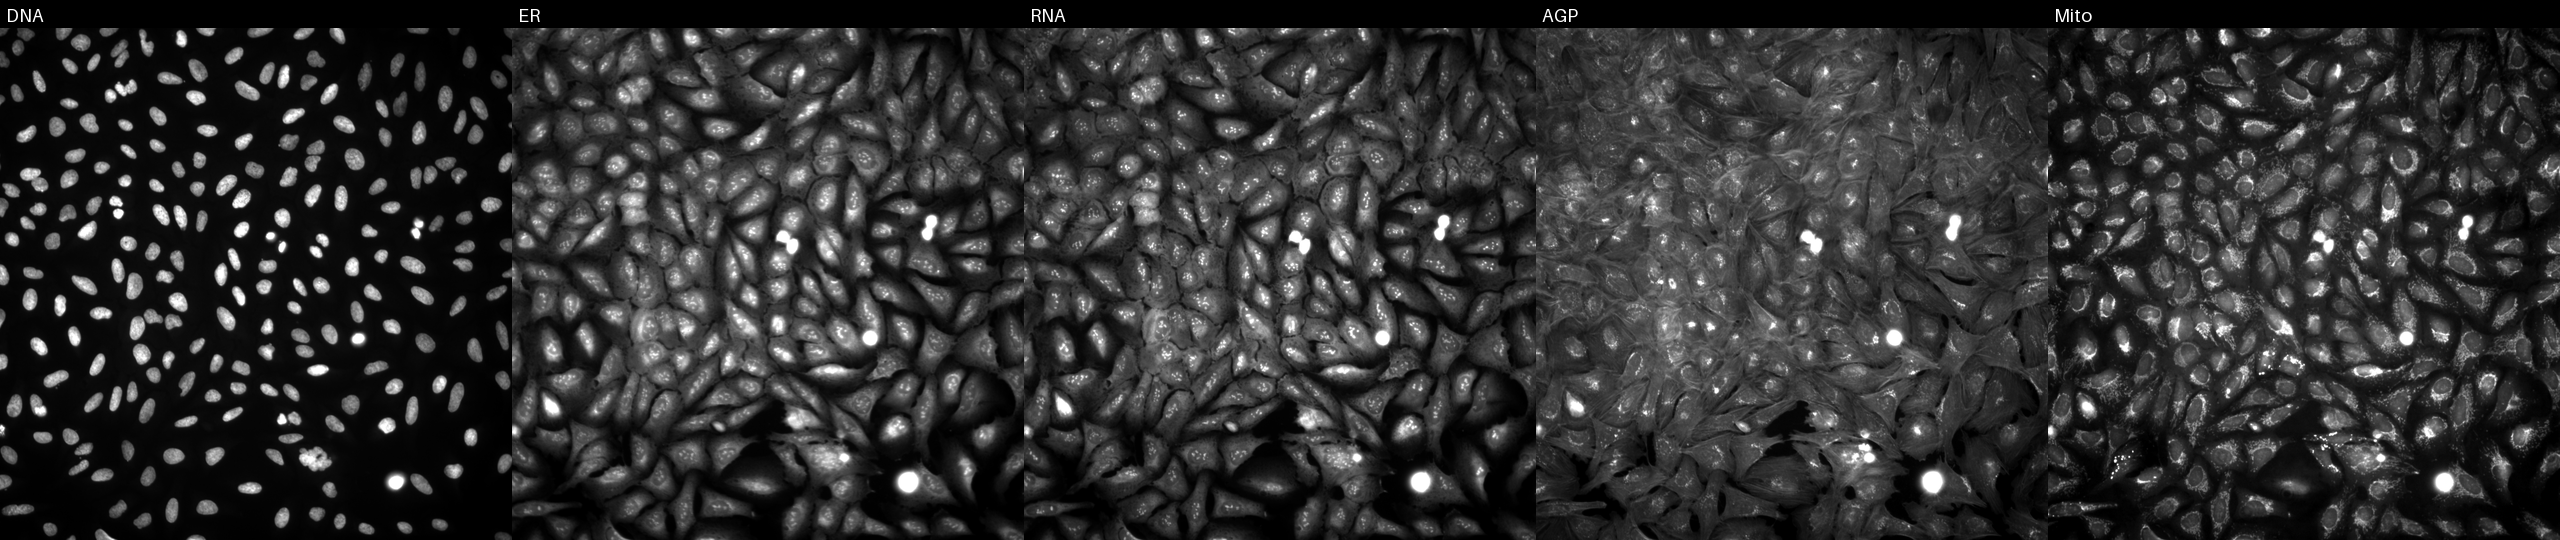
JUMP Cell Painting — ORF plate. U2OS cells overexpressing HPS3 via ORF transduction. The five panels, left to right, show DNA (nuclei); ER (endoplasmic reticulum); RNA (nucleoli and cytoplasmic RNA); AGP (actin cytoskeleton, Golgi, and plasma membrane); Mito (mitochondria).